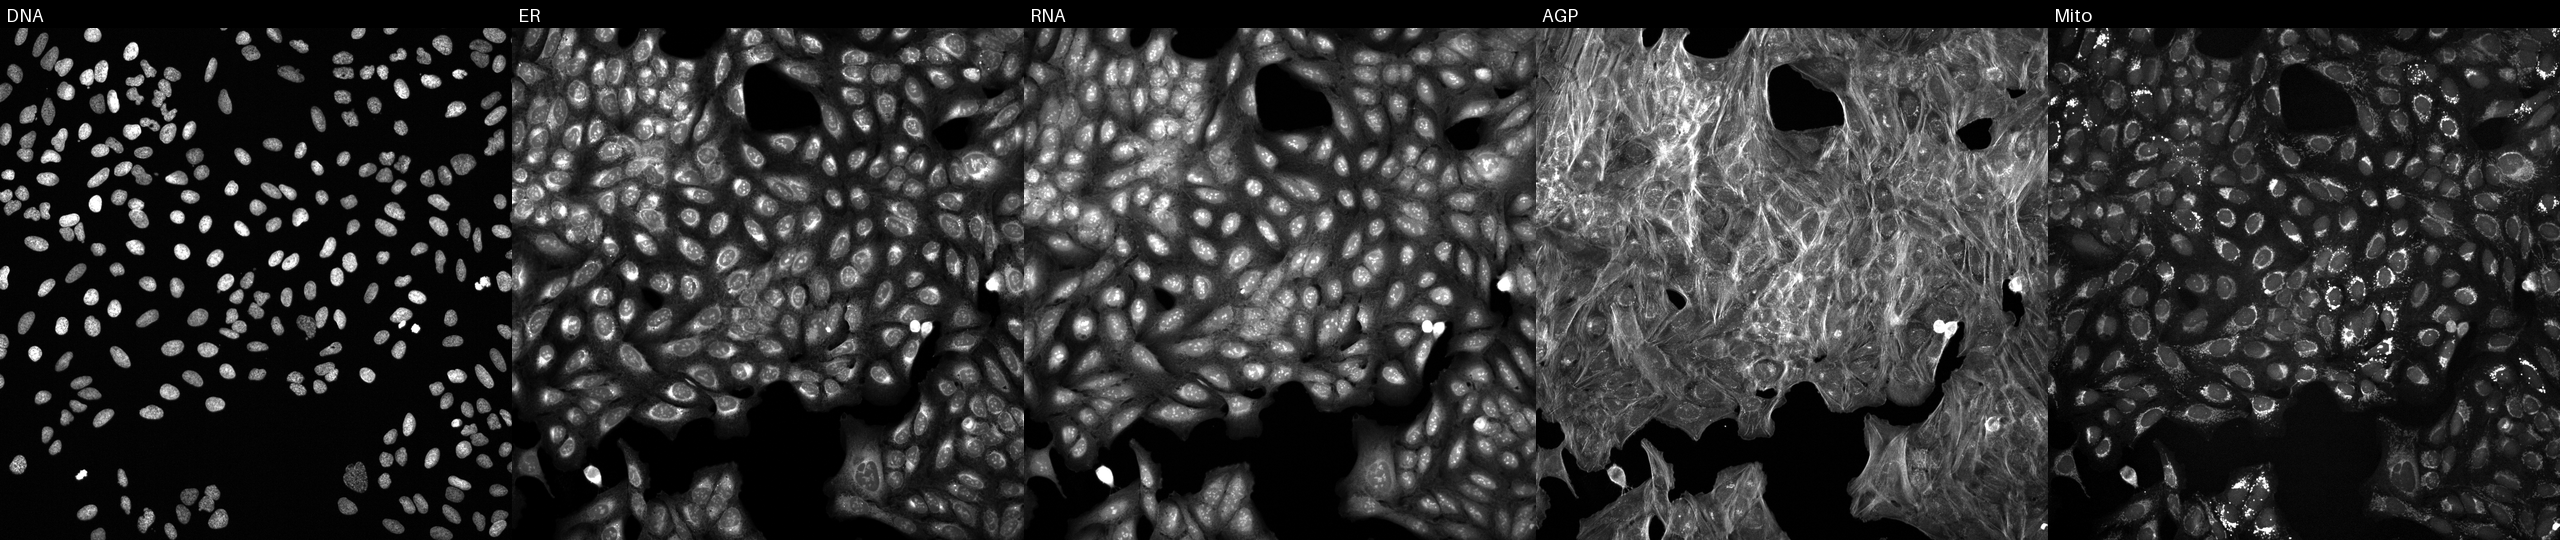
JUMP Cell Painting — TARGET2 plate. U2OS cells perturbed with a small-molecule compound (InChIKey QUIIIYITNGOFEI-UHFFFAOYSA-N) (JUMP id JCP2022_075930). Channels (left→right): DNA, ER, RNA, AGP, and Mito. Source 6, plate 110000293081, well C12.